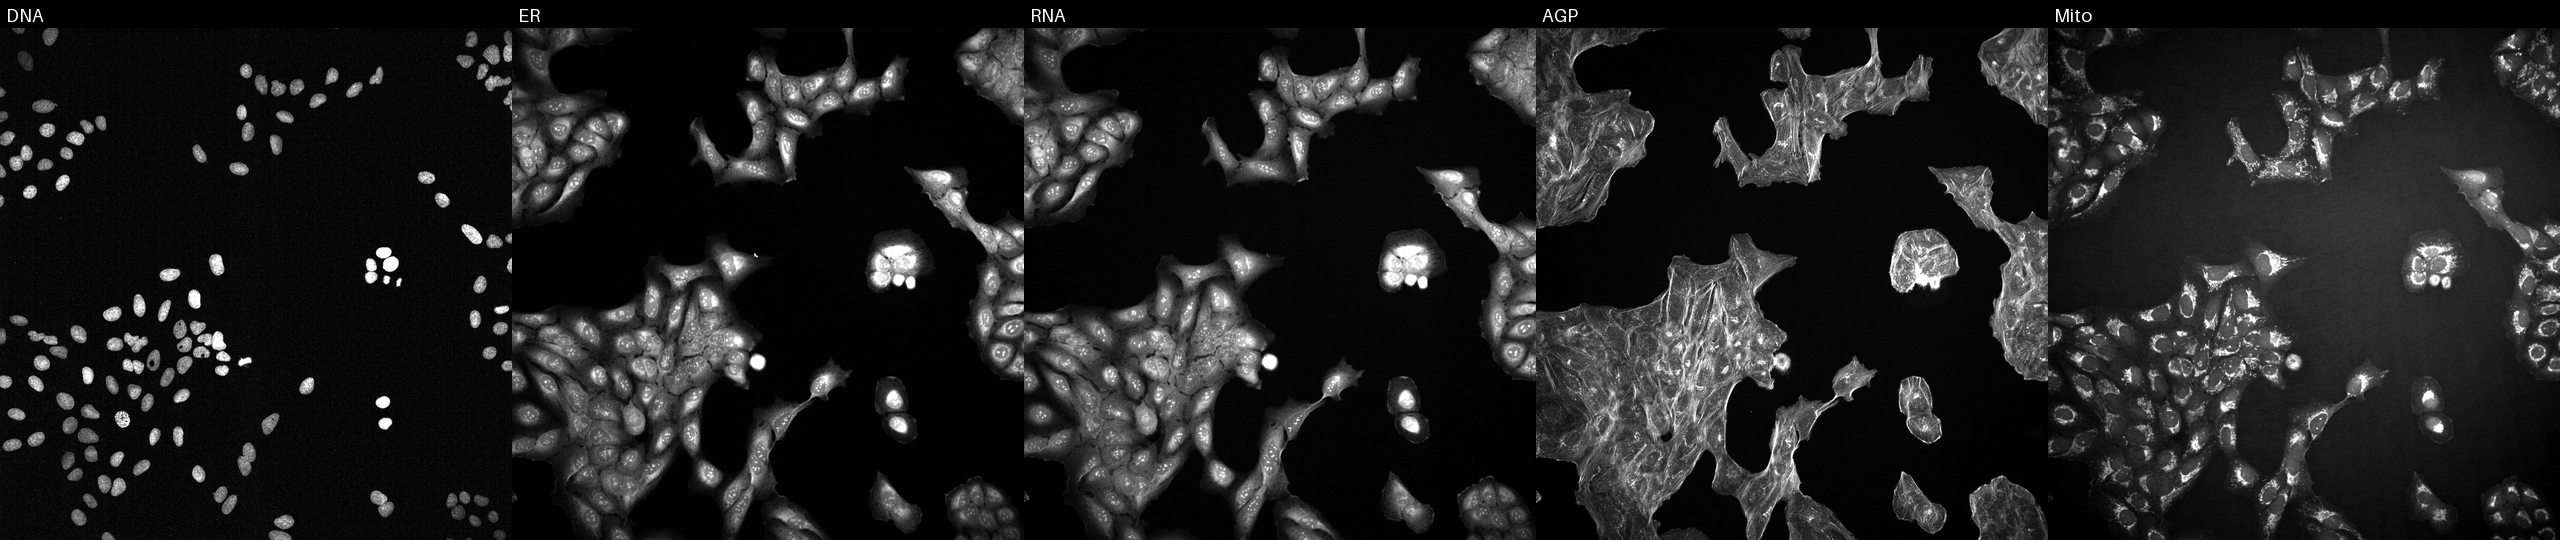
High-content fluorescence microscopy (Cell Painting). Cell line: U2OS. Perturbation: treated with a small-molecule compound (JUMP id JCP2022_089172). Channels (left→right): DNA, ER, RNA, AGP, and Mito.